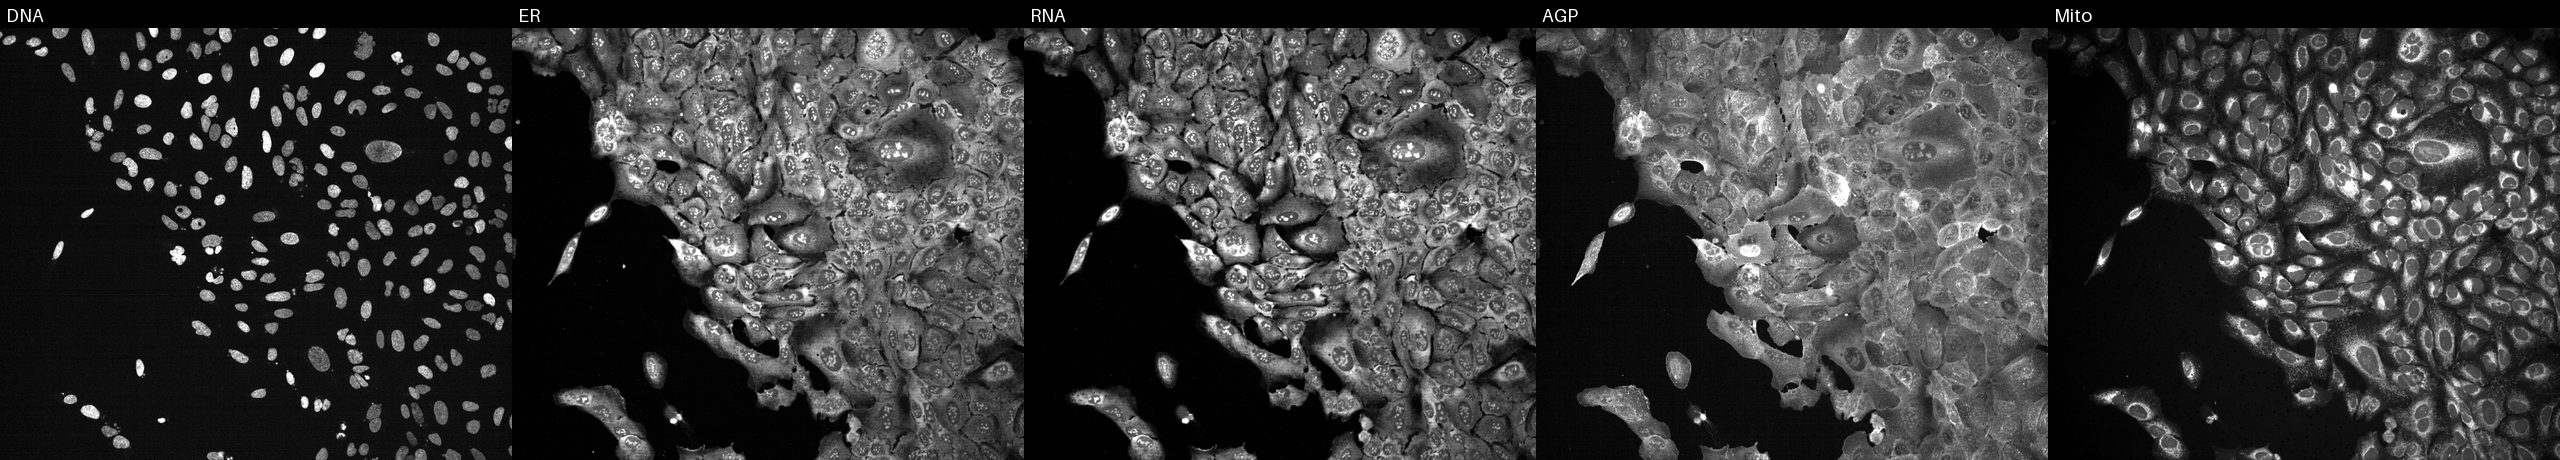
JUMP Cell Painting — CRISPR plate. U2OS cells with ELAC2 knocked out by CRISPR (JUMP id JCP2022_802085). Panels show, left to right, Hoechst 33342, concanavalin A, SYTO 14, phalloidin and WGA, MitoTracker. Source 13, plate CP-CC9-R2-02, well E20.